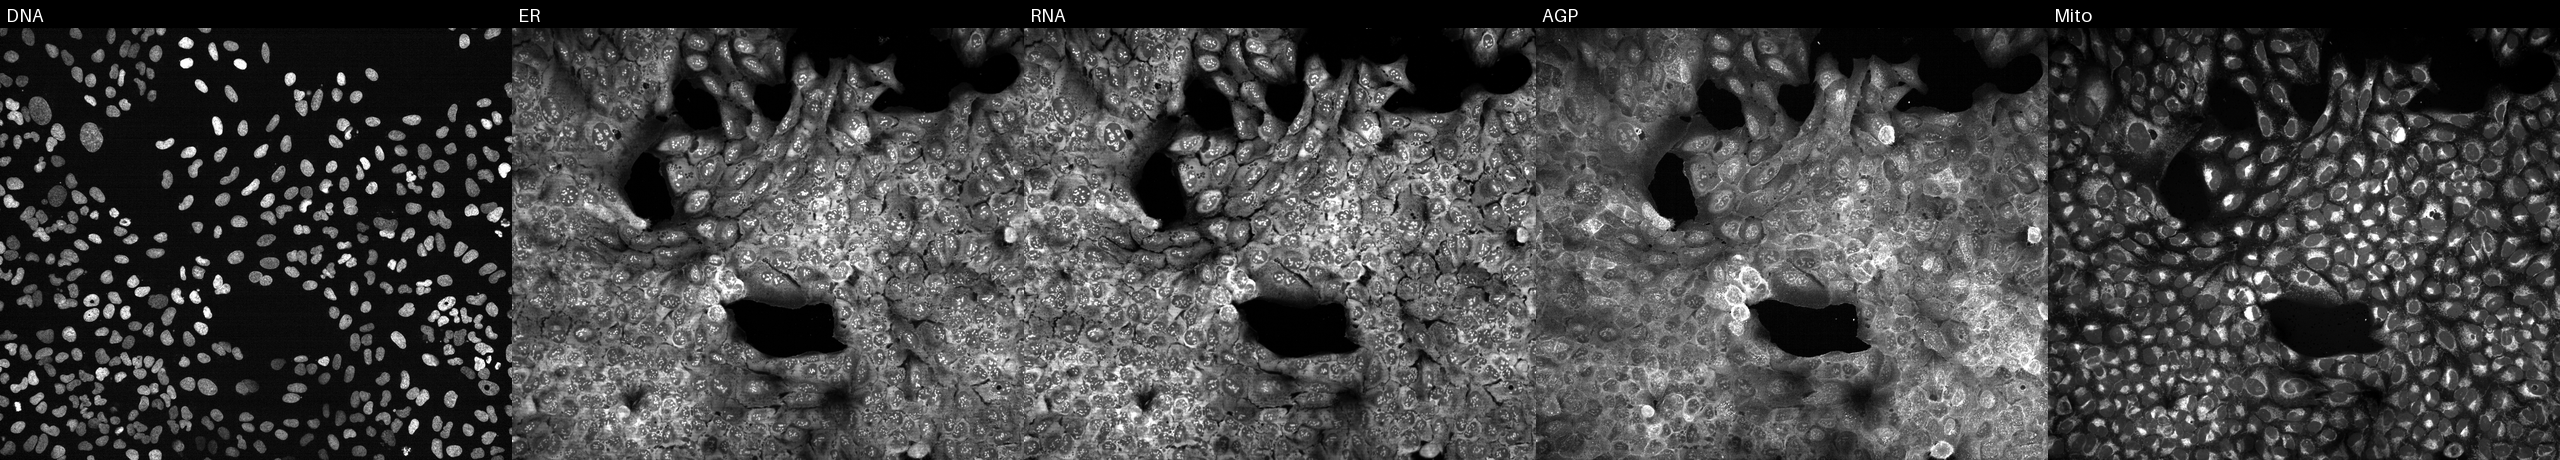
High-content fluorescence microscopy (Cell Painting). Cell line: U2OS. Perturbation: with ALOX15 knocked out by CRISPR. From left to right: DNA (nuclei); ER (endoplasmic reticulum); RNA (nucleoli and cytoplasmic RNA); AGP (actin cytoskeleton, Golgi, and plasma membrane); Mito (mitochondria). Source 13, plate CP-CC9-R4-04, well I10.